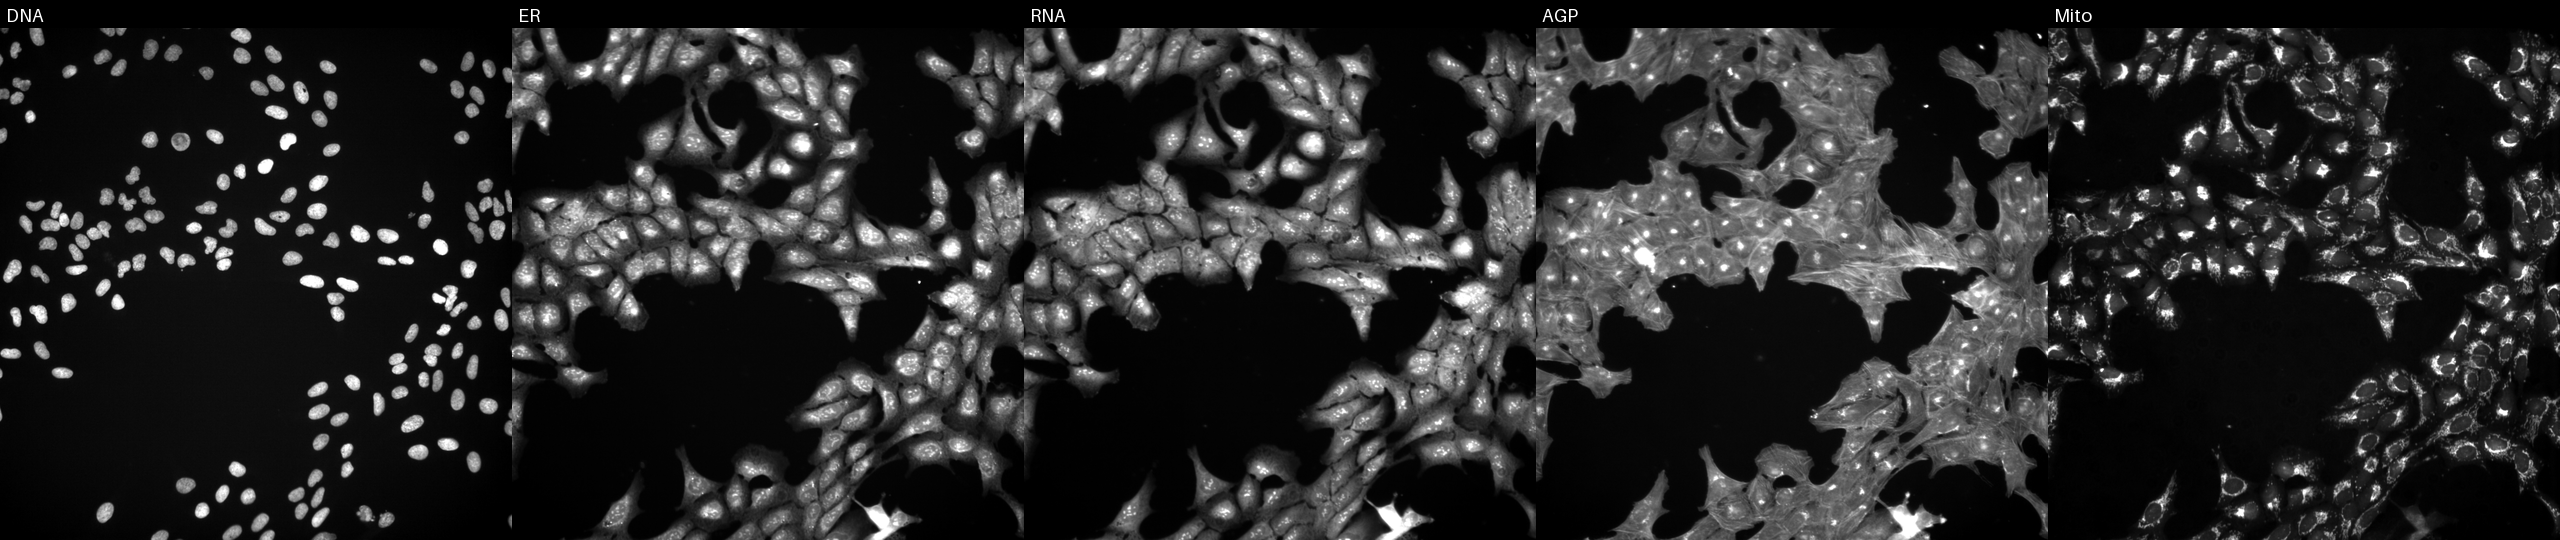
This image strip shows the five Cell Painting channels for a single field of U2OS cells exposed to a small-molecule compound. From left to right: DNA (nuclei); ER (endoplasmic reticulum); RNA (nucleoli and cytoplasmic RNA); AGP (actin cytoskeleton, Golgi, and plasma membrane); Mito (mitochondria).